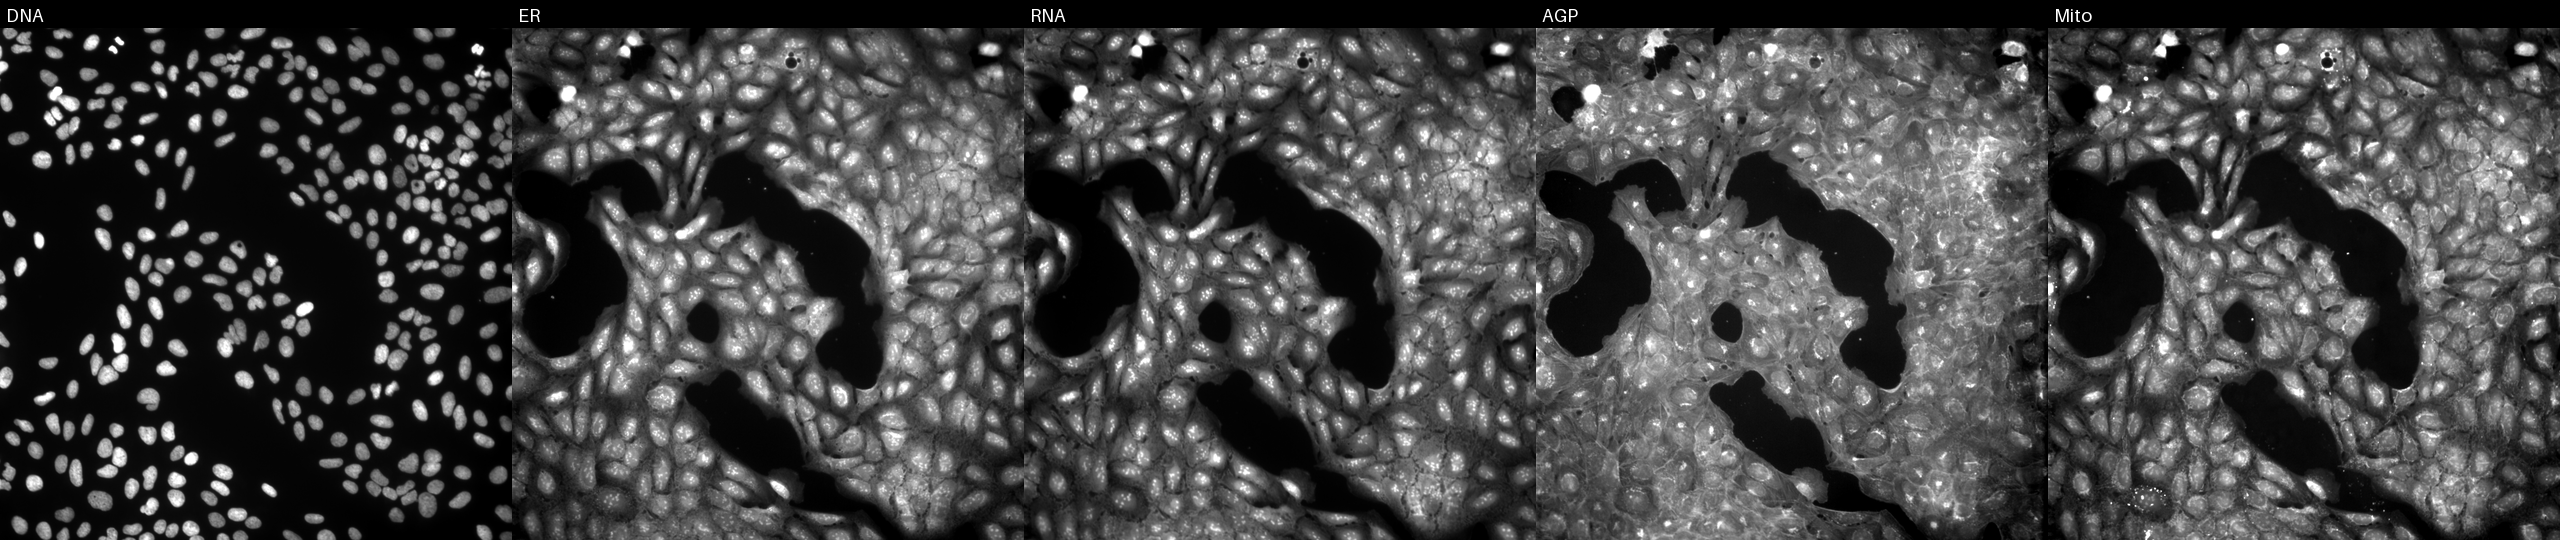
U2OS cells, Cell Painting assay, treated with a small-molecule compound (InChIKey HCLJXIXIDZXOBL-UHFFFAOYSA-N) (JUMP id JCP2022_029323). Channels (left→right): Hoechst 33342, concanavalin A, SYTO 14, phalloidin and WGA, MitoTracker. Each panel is percentile-stretched 16-bit fluorescence.